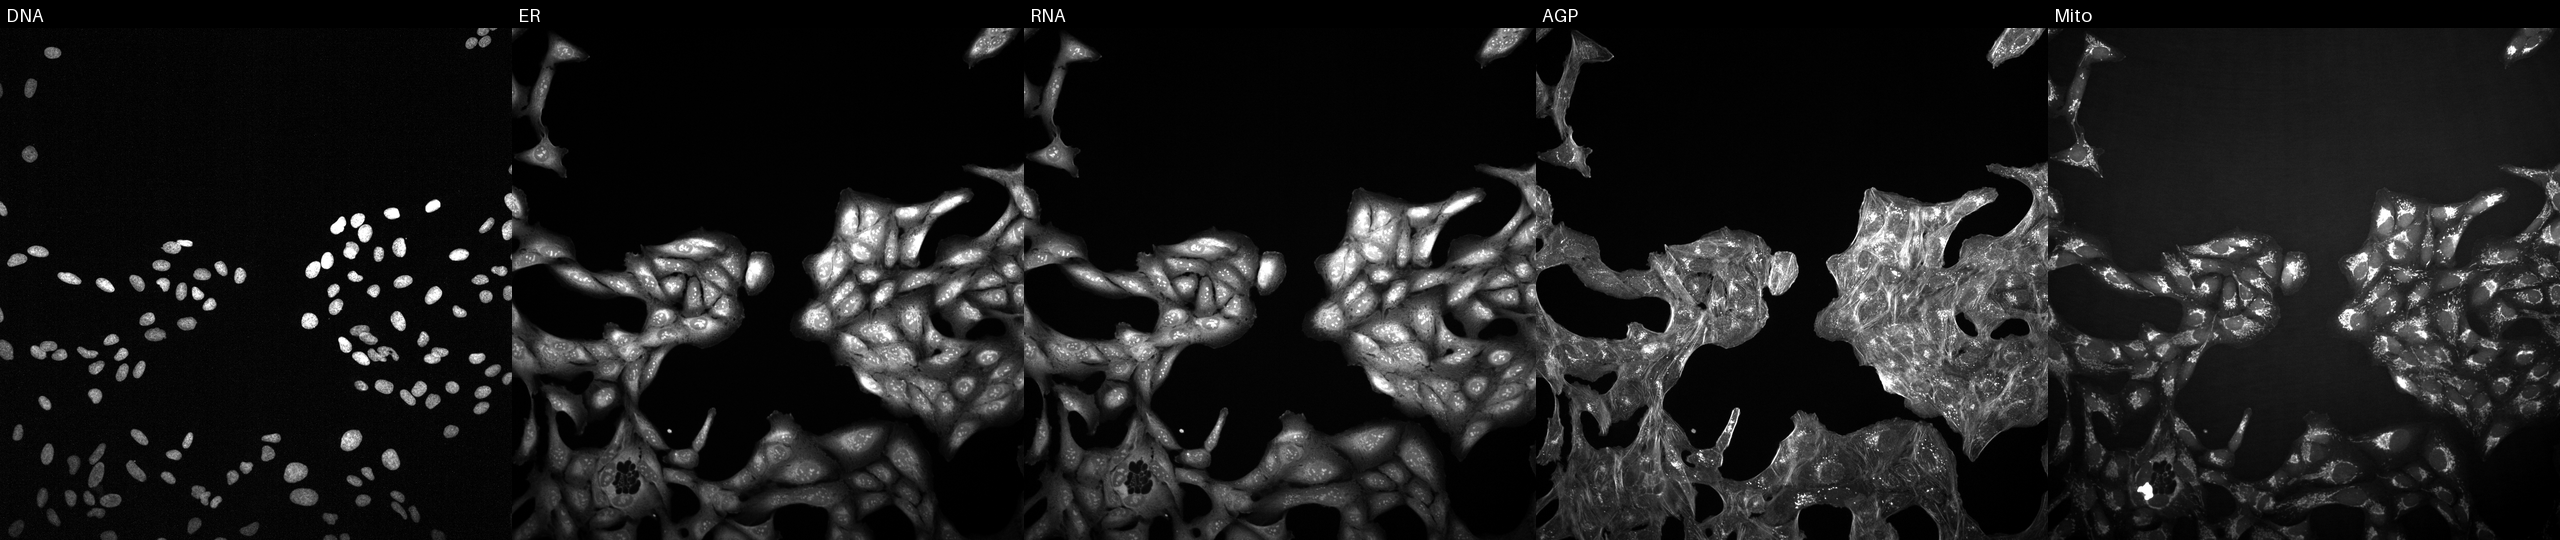
Five-channel Cell Painting image of U2OS cells perturbed with a small-molecule compound (InChIKey NUIKTBLZSPQGCP-UHFFFAOYSA-N). The five panels, left to right, show DNA, ER, RNA, AGP, and Mito.